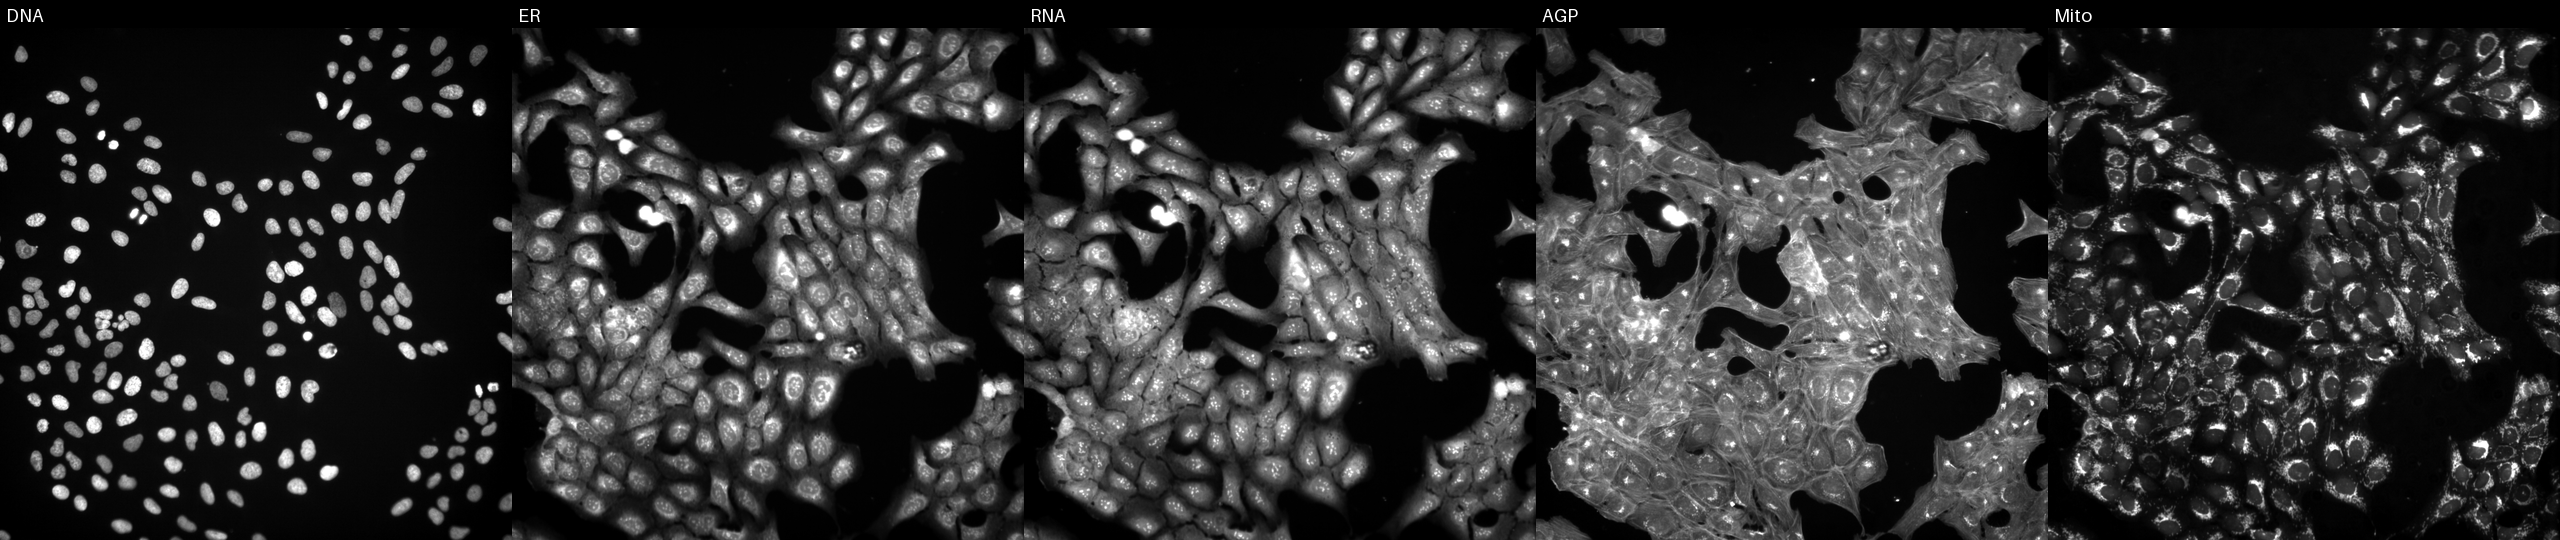
Five-channel Cell Painting image of U2OS cells treated with a small-molecule compound (InChIKey NOIIUHRQUVNIDD-UHFFFAOYSA-N) (JUMP id JCP2022_060311). The five panels, left to right, show DNA (nuclei); ER (endoplasmic reticulum); RNA (nucleoli and cytoplasmic RNA); AGP (actin cytoskeleton, Golgi, and plasma membrane); Mito (mitochondria).